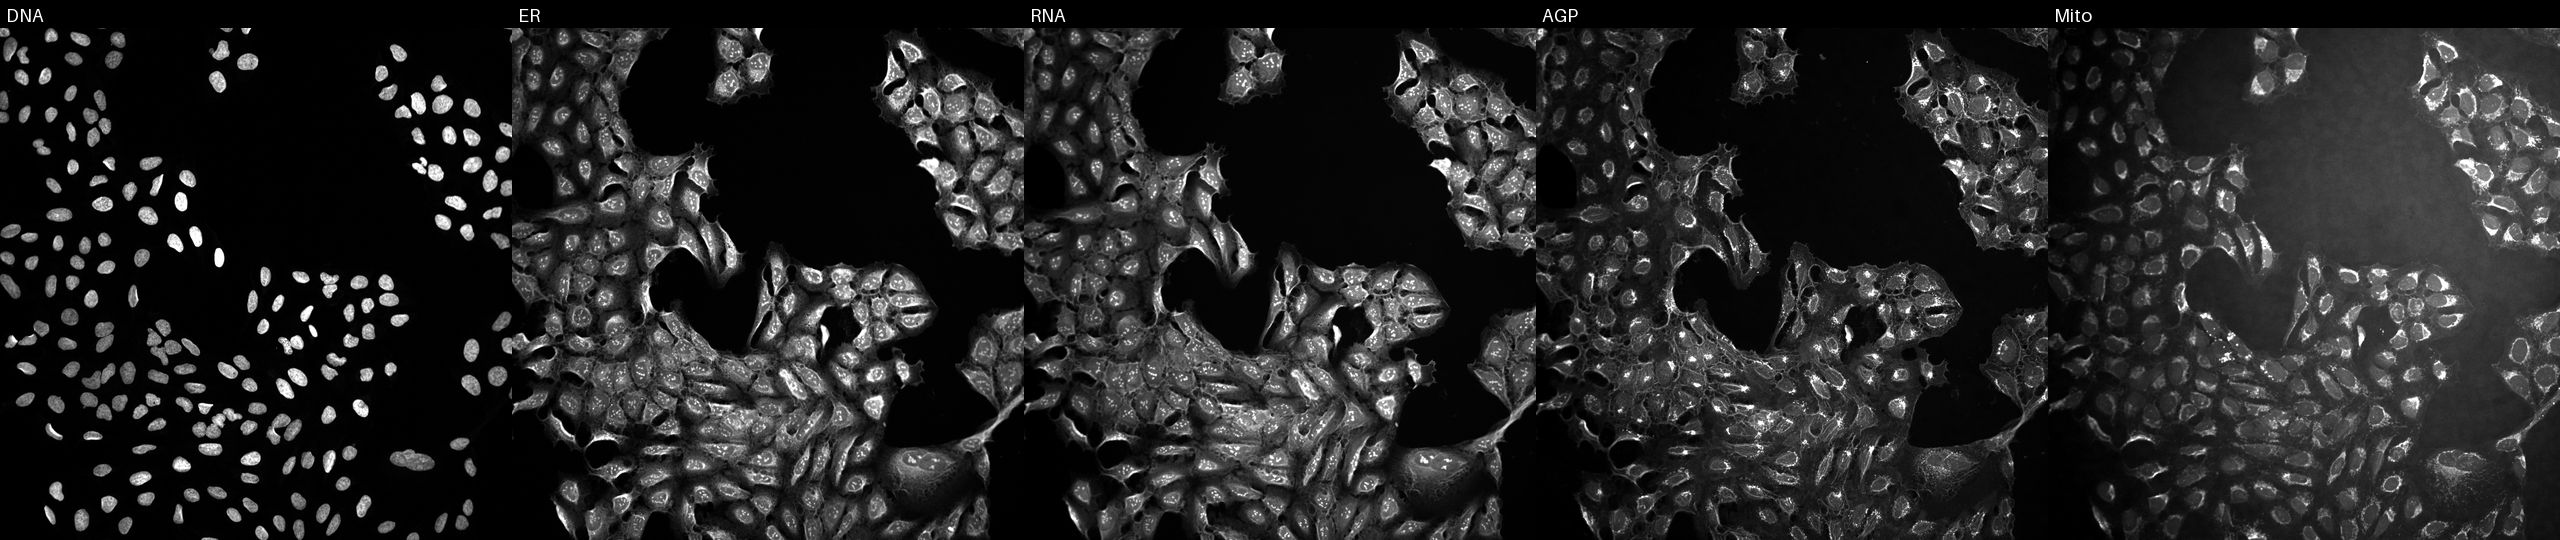
This image strip shows the five Cell Painting channels for a single field of U2OS cells treated with a small-molecule compound (InChIKey PBBGSZCBWVPOOL-UHFFFAOYSA-N) (JUMP id JCP2022_067426). From left to right: DNA, ER, RNA, AGP, and Mito.